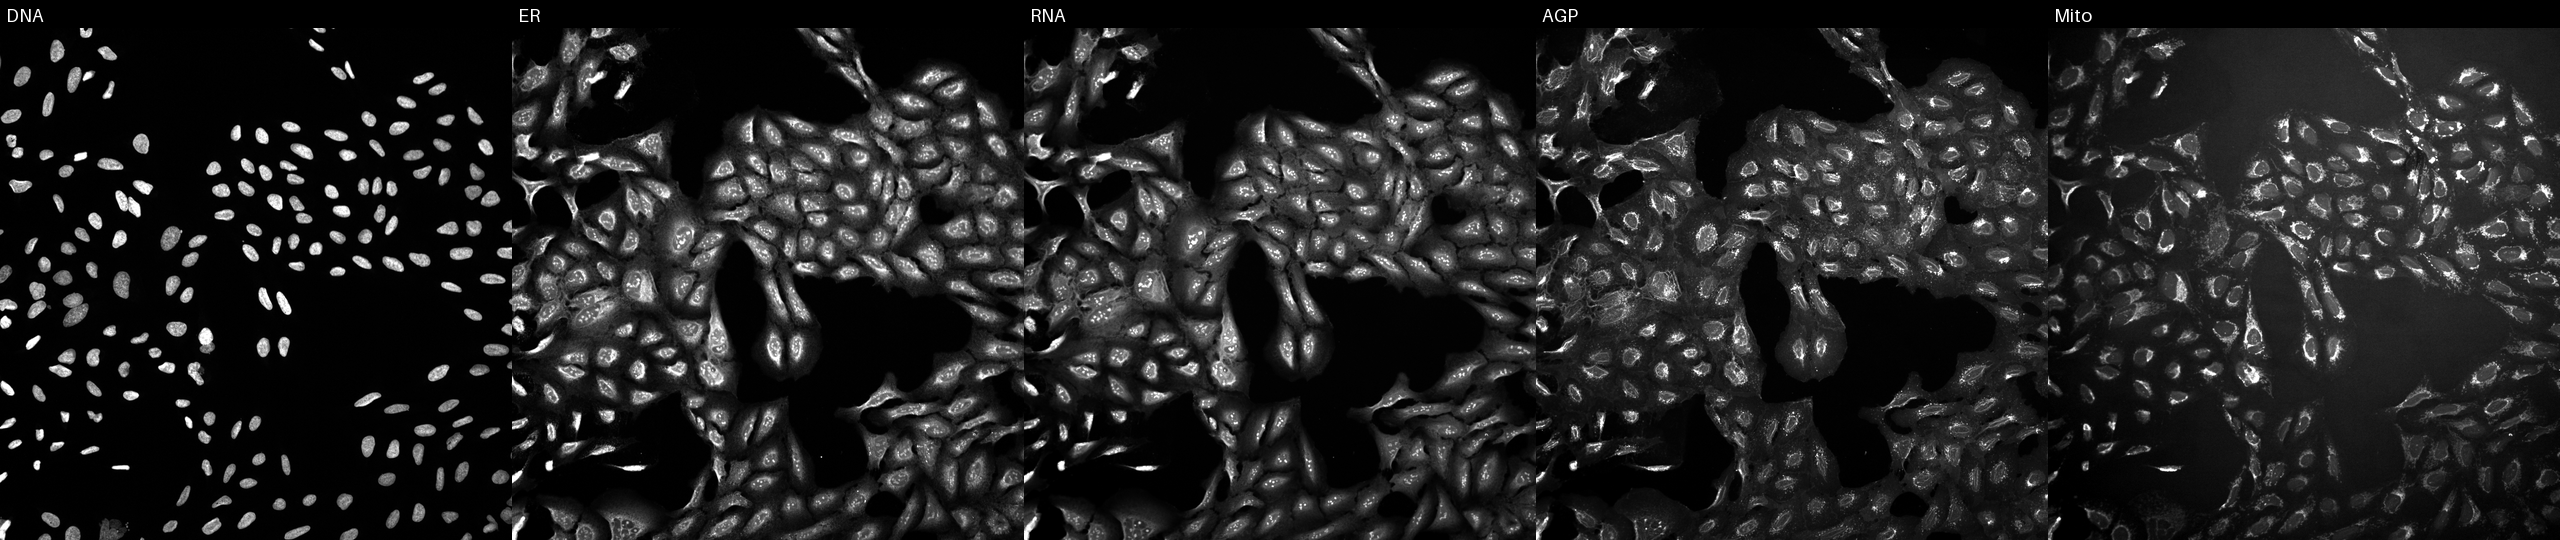
The five panels, left to right, show Hoechst 33342, concanavalin A, SYTO 14, phalloidin and WGA, MitoTracker. U2OS osteosarcoma cells perturbed with a small-molecule compound. Cell Painting assay, JUMP-CP dataset. Source 10, plate Dest210803-153958, well I07.